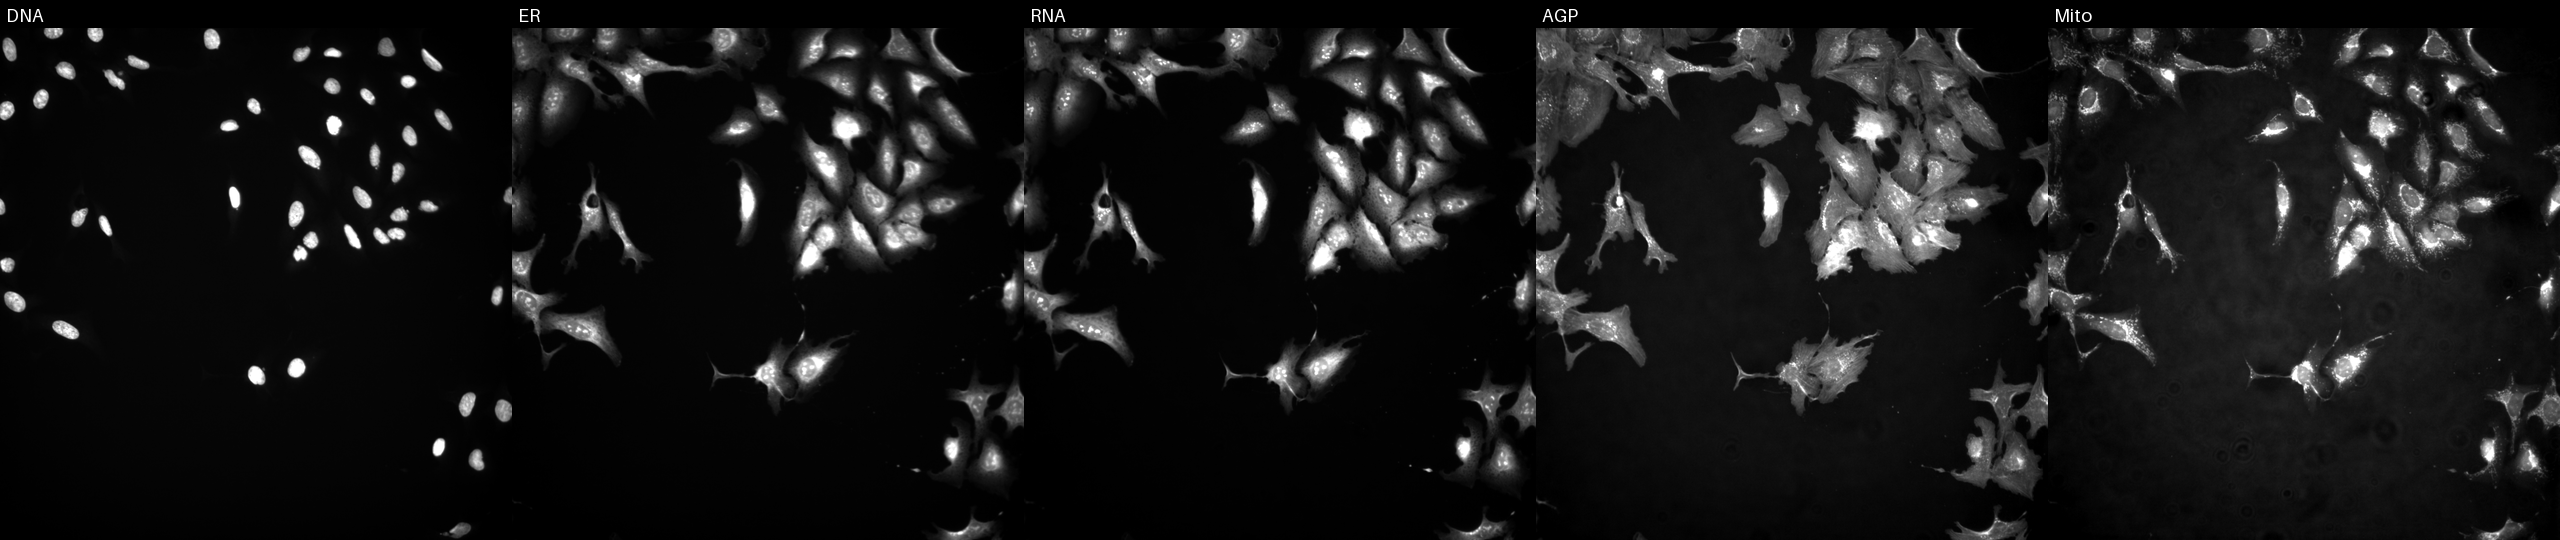
High-content fluorescence microscopy (Cell Painting). Cell line: U2OS. Perturbation: overexpressing NMRK2 via ORF transduction (JUMP id JCP2022_914060). From left to right: DNA, ER, RNA, AGP, and Mito.